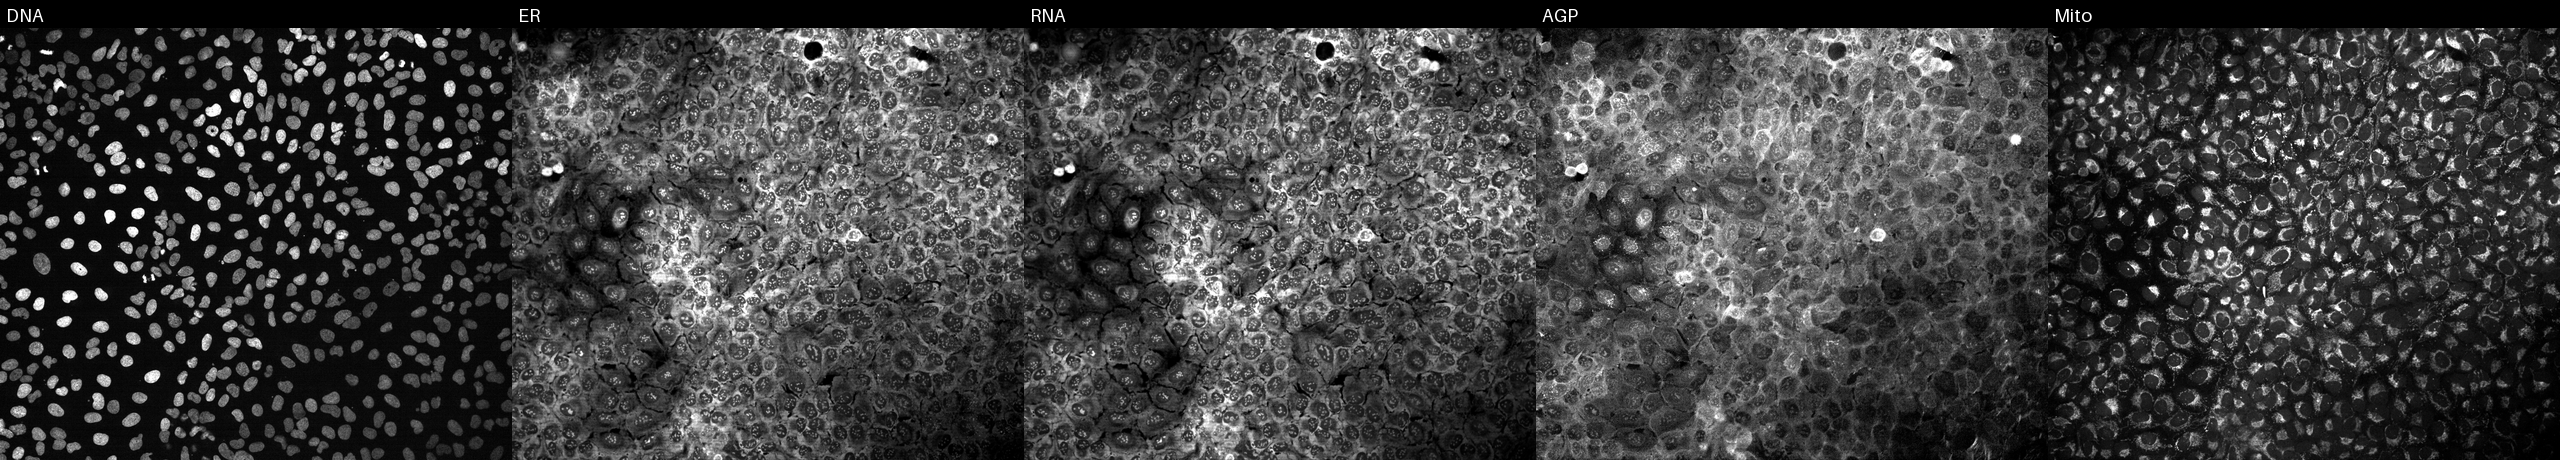
Five-channel Cell Painting image of U2OS cells CRISPR-edited to disrupt CYP26B1 (JUMP id JCP2022_801628). Panels show, left to right, DNA (nuclei); ER (endoplasmic reticulum); RNA (nucleoli and cytoplasmic RNA); AGP (actin cytoskeleton, Golgi, and plasma membrane); Mito (mitochondria).